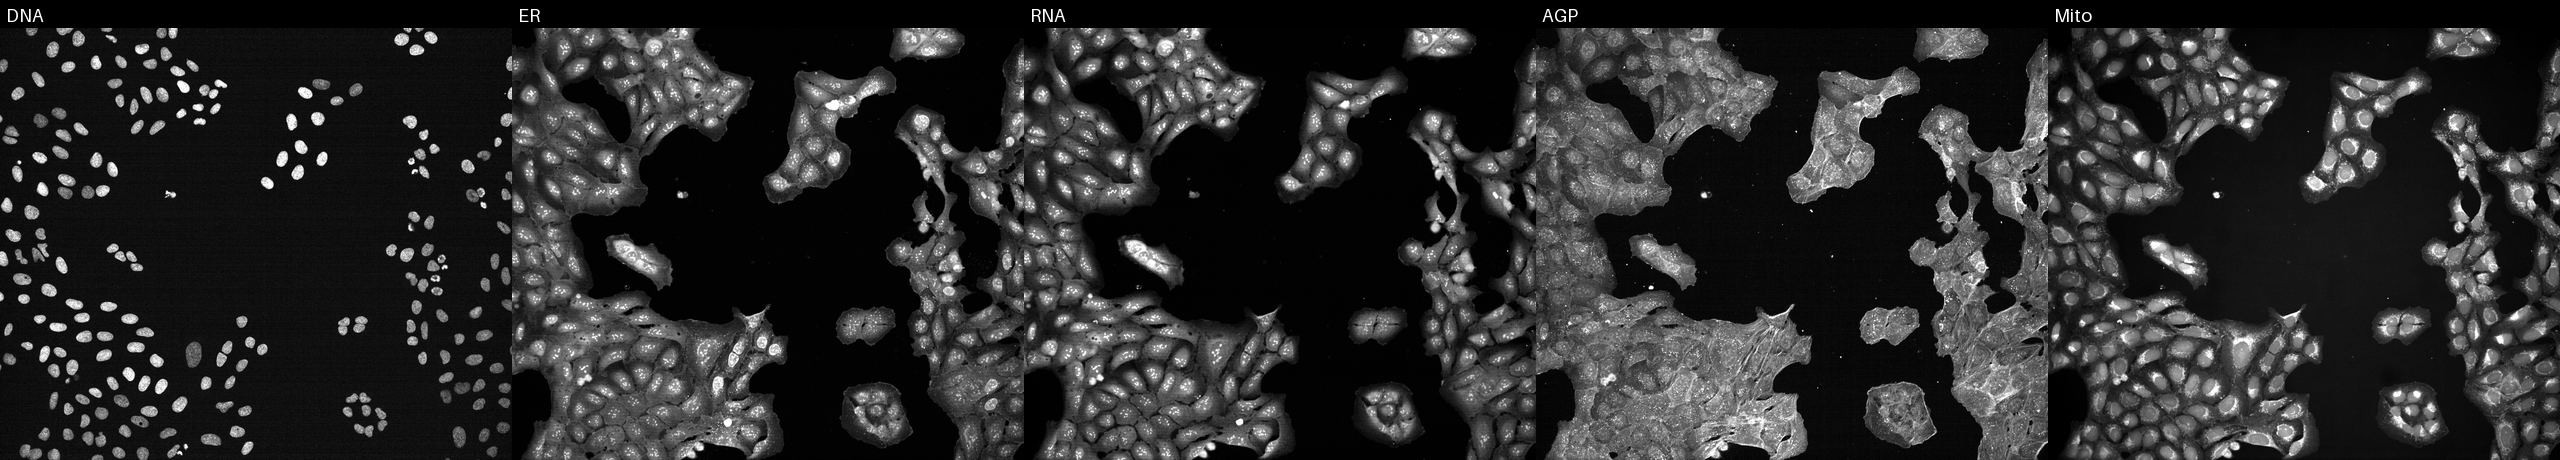
JUMP Cell Painting — TARGET2 plate. U2OS cells perturbed with a small-molecule compound (JUMP id JCP2022_072945). Channels (left→right): DNA, ER, RNA, AGP, and Mito.